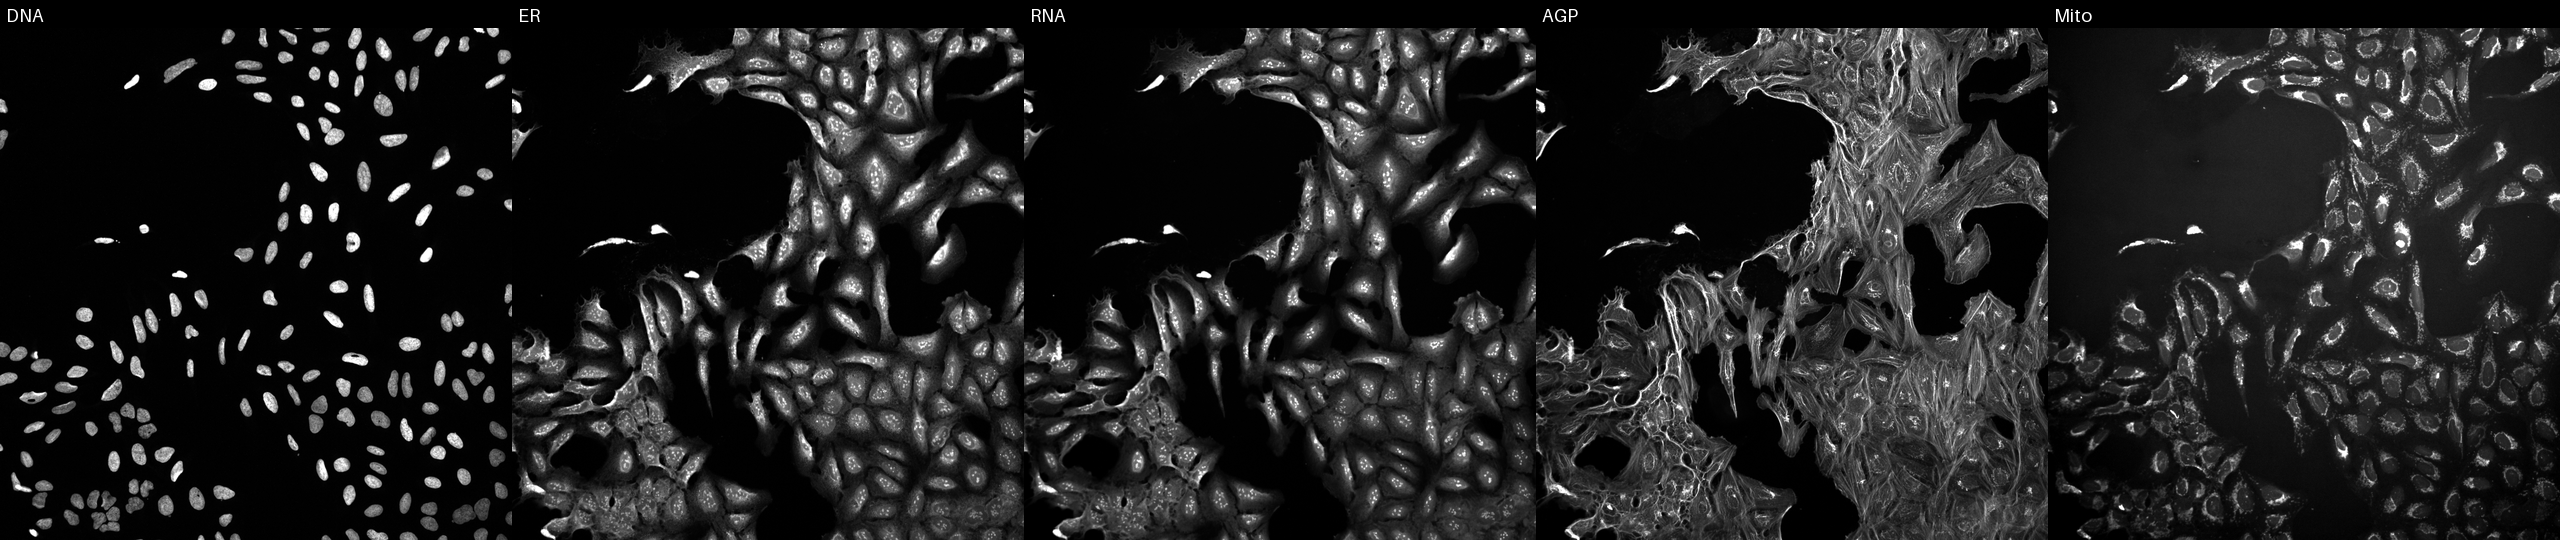
U2OS cells, Cell Painting assay, treated with a small-molecule compound (InChIKey BNFRJXLZYUTIII-UHFFFAOYSA-N). From left to right: DNA (nuclei); ER (endoplasmic reticulum); RNA (nucleoli and cytoplasmic RNA); AGP (actin cytoskeleton, Golgi, and plasma membrane); Mito (mitochondria). Each panel is percentile-stretched 16-bit fluorescence.